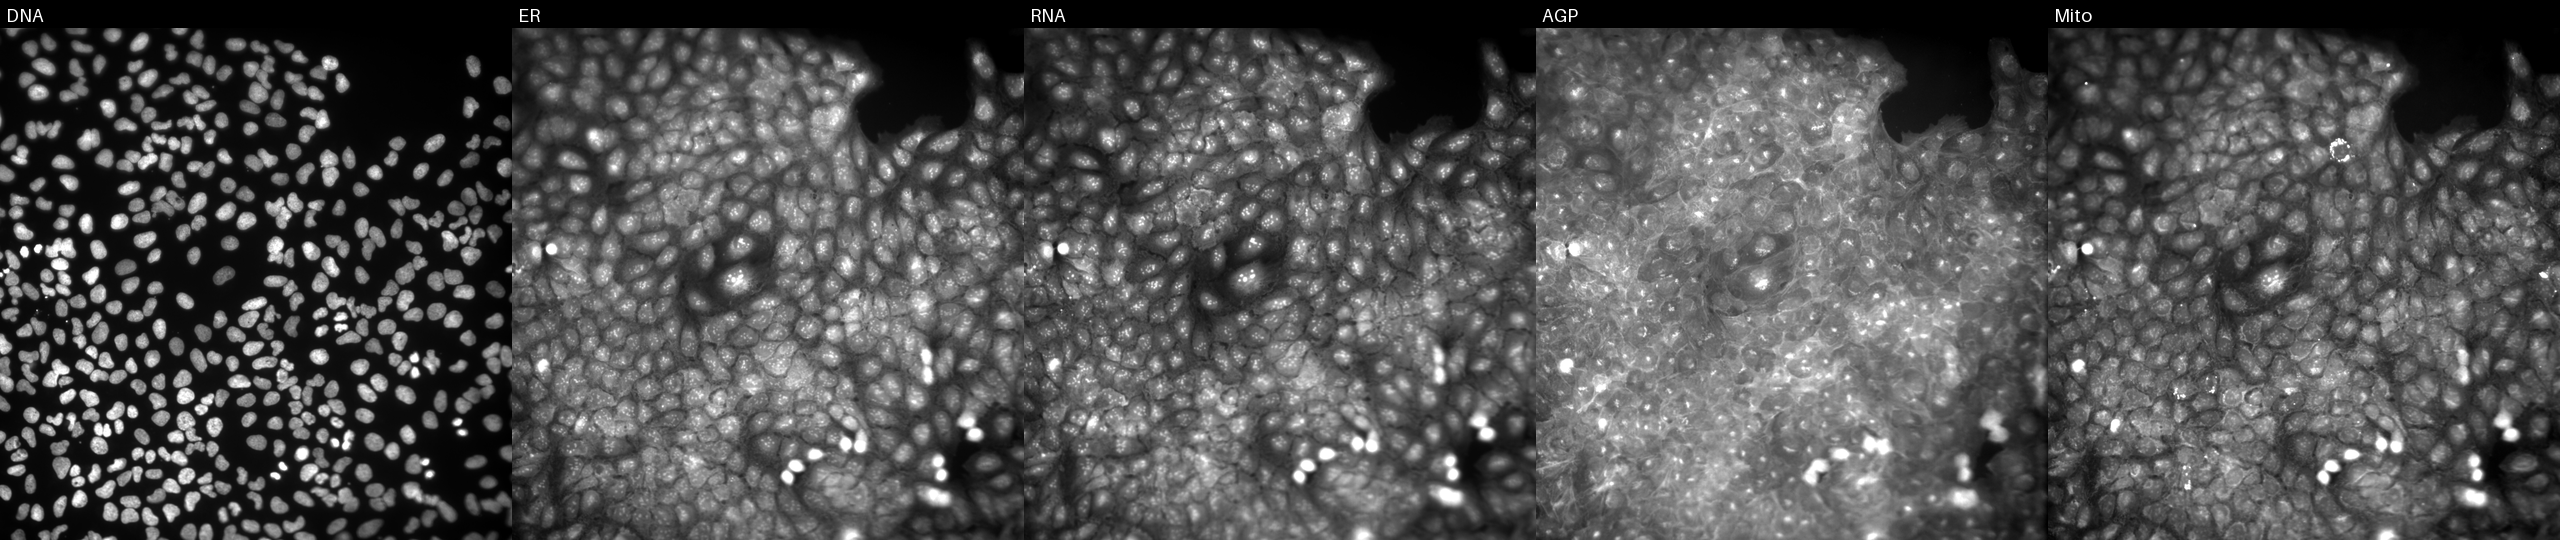
JUMP Cell Painting — COMPOUND plate. U2OS cells treated with a small-molecule compound (InChIKey GAJMGEFJWCEVMX-UHFFFAOYSA-N) (JUMP id JCP2022_024165). From left to right: DNA, ER, RNA, AGP, and Mito.